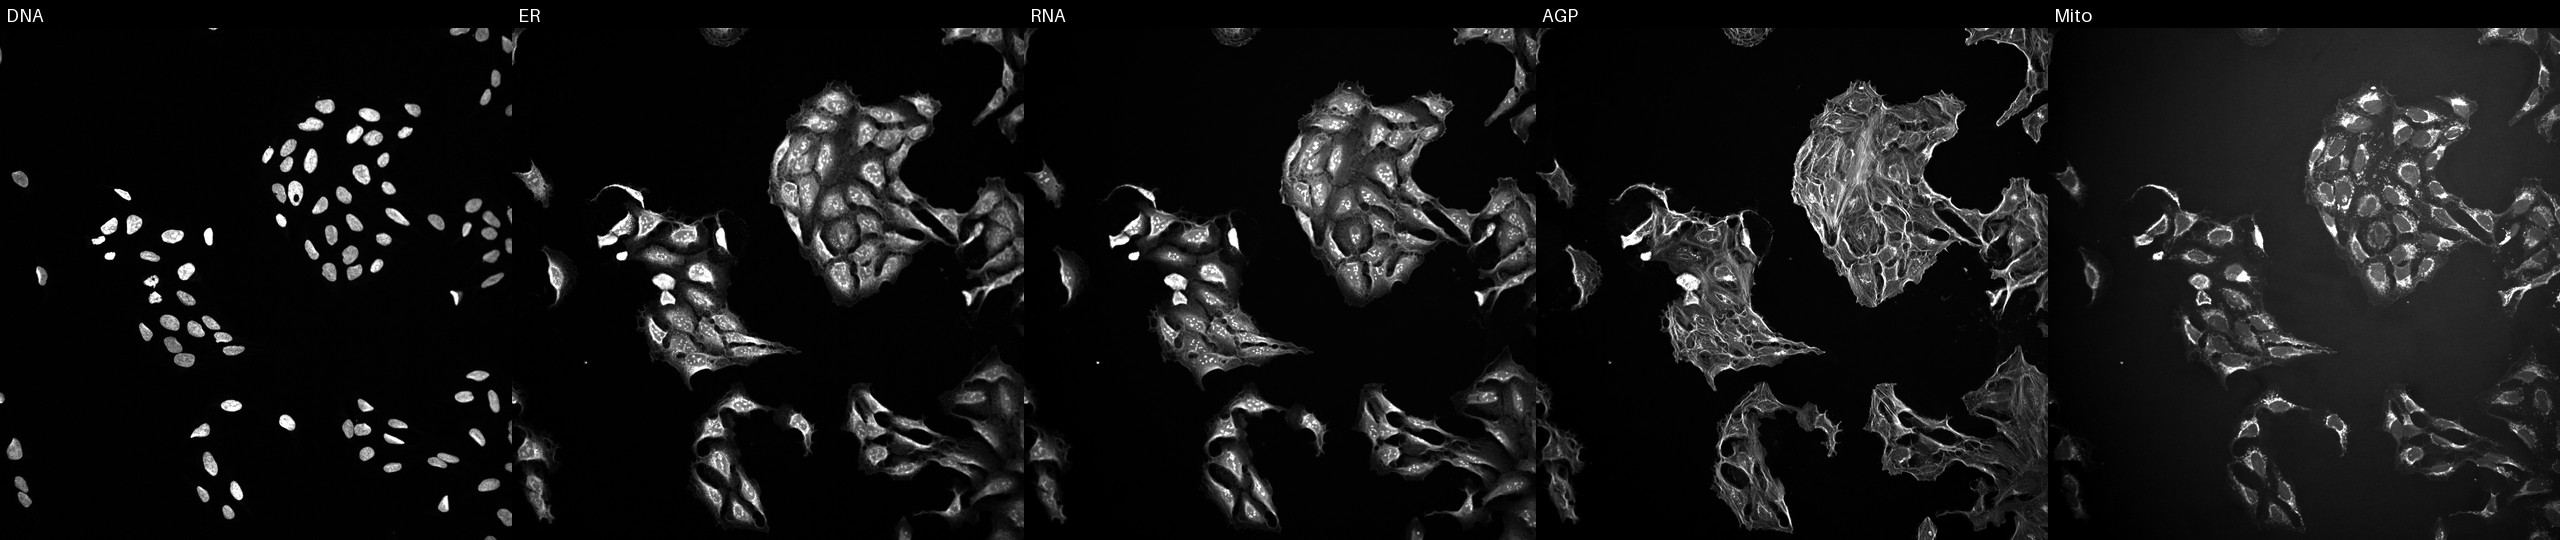
Five-channel Cell Painting image of U2OS cells perturbed with a small-molecule compound (InChIKey QESQGTFWEQMCMH-UHFFFAOYSA-N). Channels (left→right): Hoechst 33342, concanavalin A, SYTO 14, phalloidin and WGA, MitoTracker. Source 10, plate Dest210726-160150, well K21.